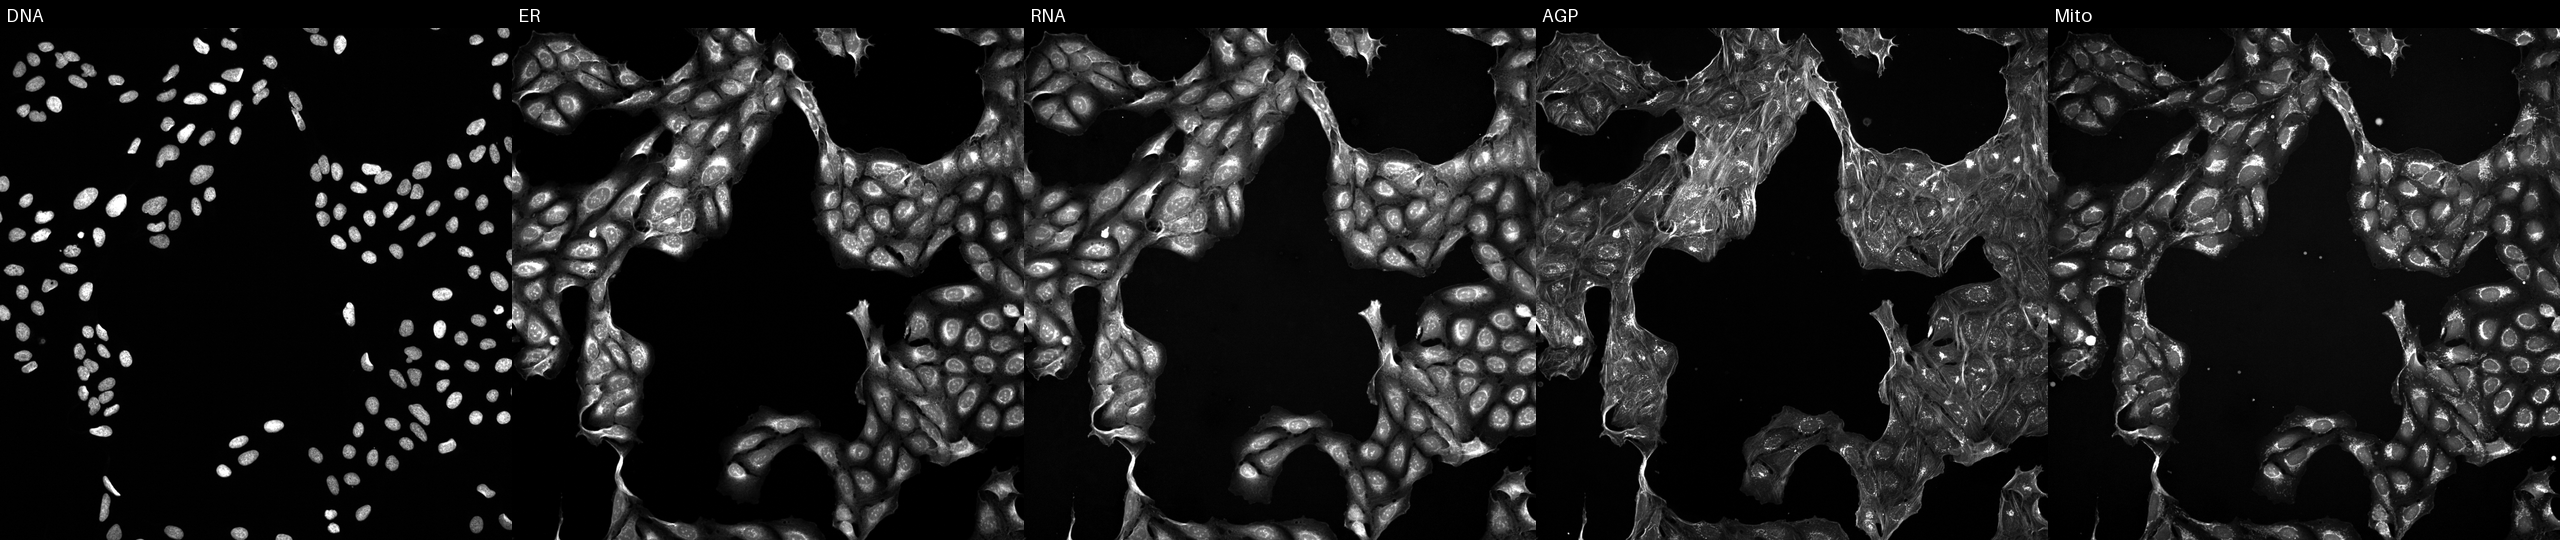
This image strip shows the five Cell Painting channels for a single field of U2OS cells exposed to a small-molecule compound [SMILES: N=c1[nH]c(=N)c2nc(-c3ccccc3)c(=N)[nH]c2[nH]1]. From left to right: DNA (nuclei); ER (endoplasmic reticulum); RNA (nucleoli and cytoplasmic RNA); AGP (actin cytoskeleton, Golgi, and plasma membrane); Mito (mitochondria). Source 5, plate ACPJUM051, well F01.